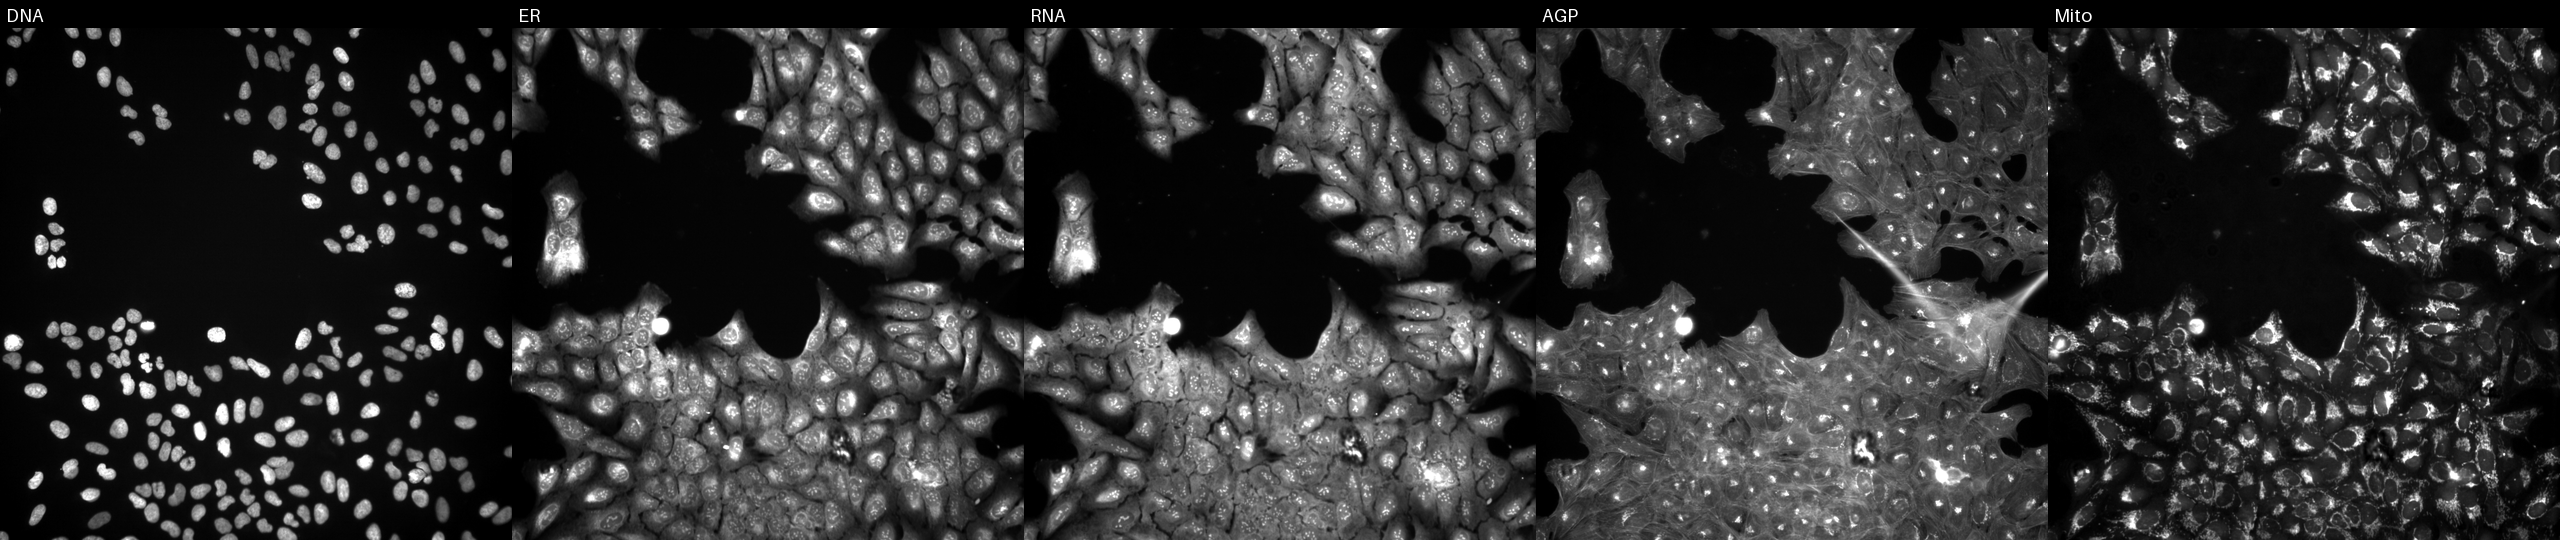
Five-channel Cell Painting image of U2OS cells perturbed with a small-molecule compound (InChIKey IYWHLZPLDMWXQG-UHFFFAOYSA-N) [SMILES: CC(C)(C)C(=O)Nc1ccccc1C(=O)NCc1ccco1] (JUMP id JCP2022_038217). From left to right: DNA, ER, RNA, AGP, and Mito.